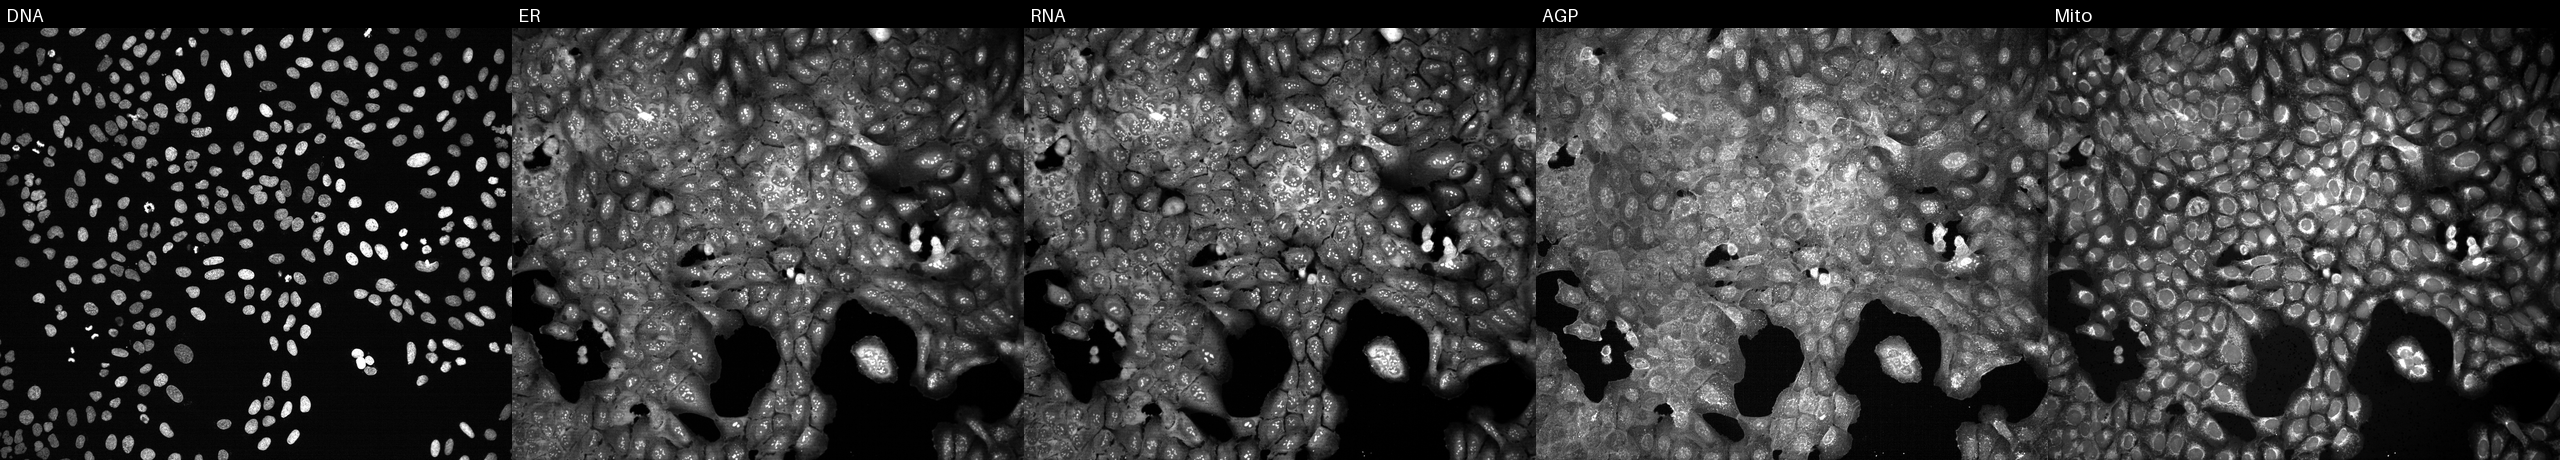
Five-channel Cell Painting image of U2OS cells with GABARAPL2 knocked out by CRISPR. From left to right: DNA, ER, RNA, AGP, and Mito.